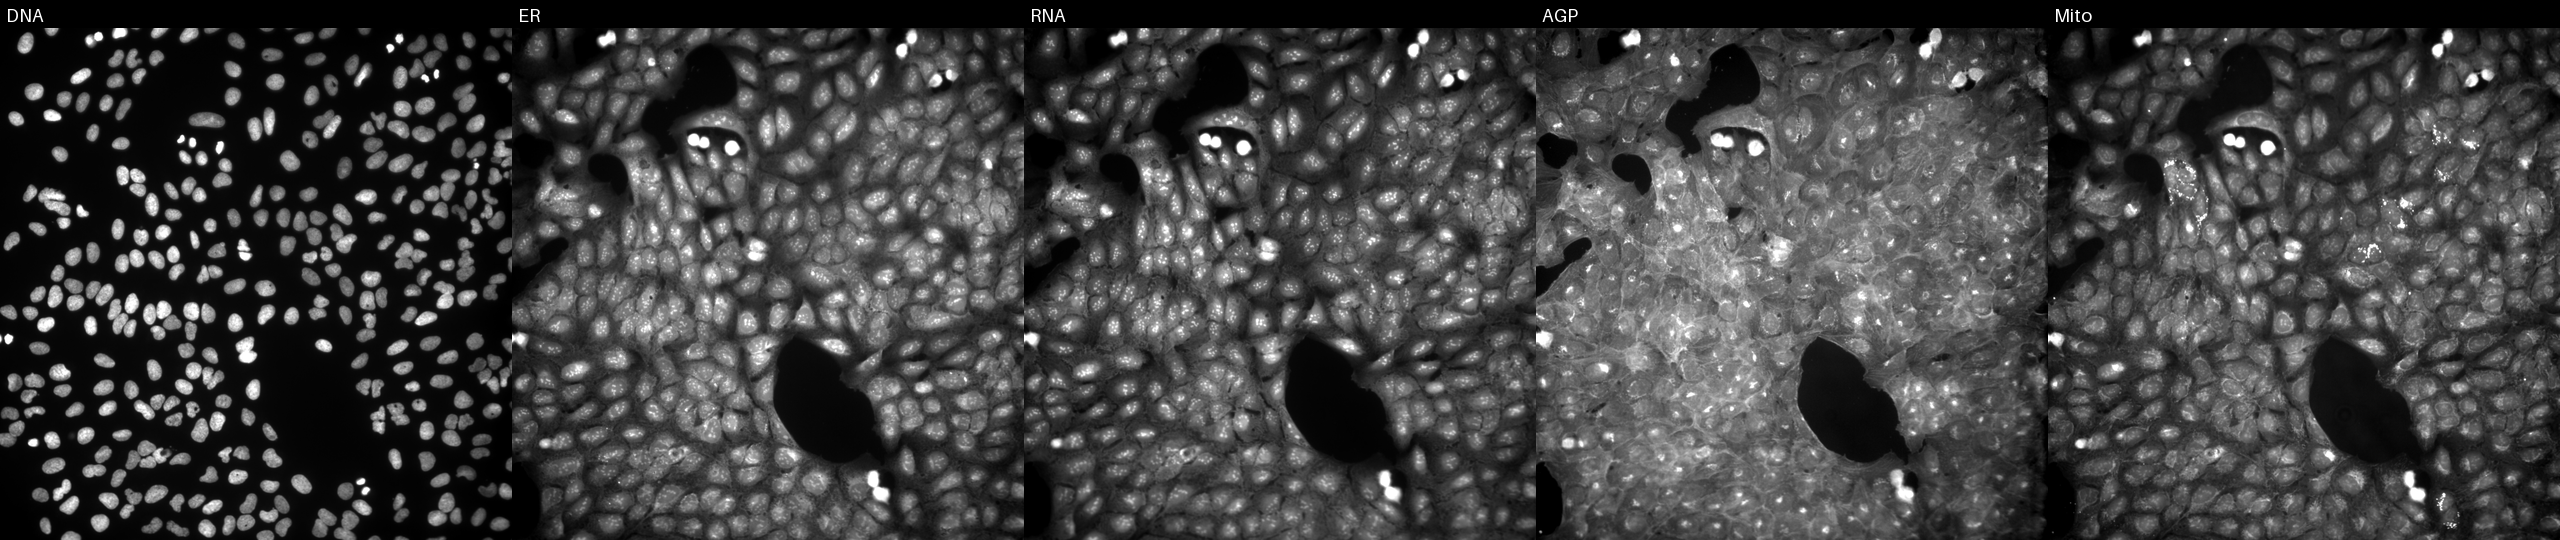
The five panels, left to right, show Hoechst 33342, concanavalin A, SYTO 14, phalloidin and WGA, MitoTracker. U2OS osteosarcoma cells perturbed with a small-molecule compound (InChIKey UJQFXRIIFNMJQR-UHFFFAOYSA-N) (JUMP id JCP2022_089668). Cell Painting assay, JUMP-CP dataset.